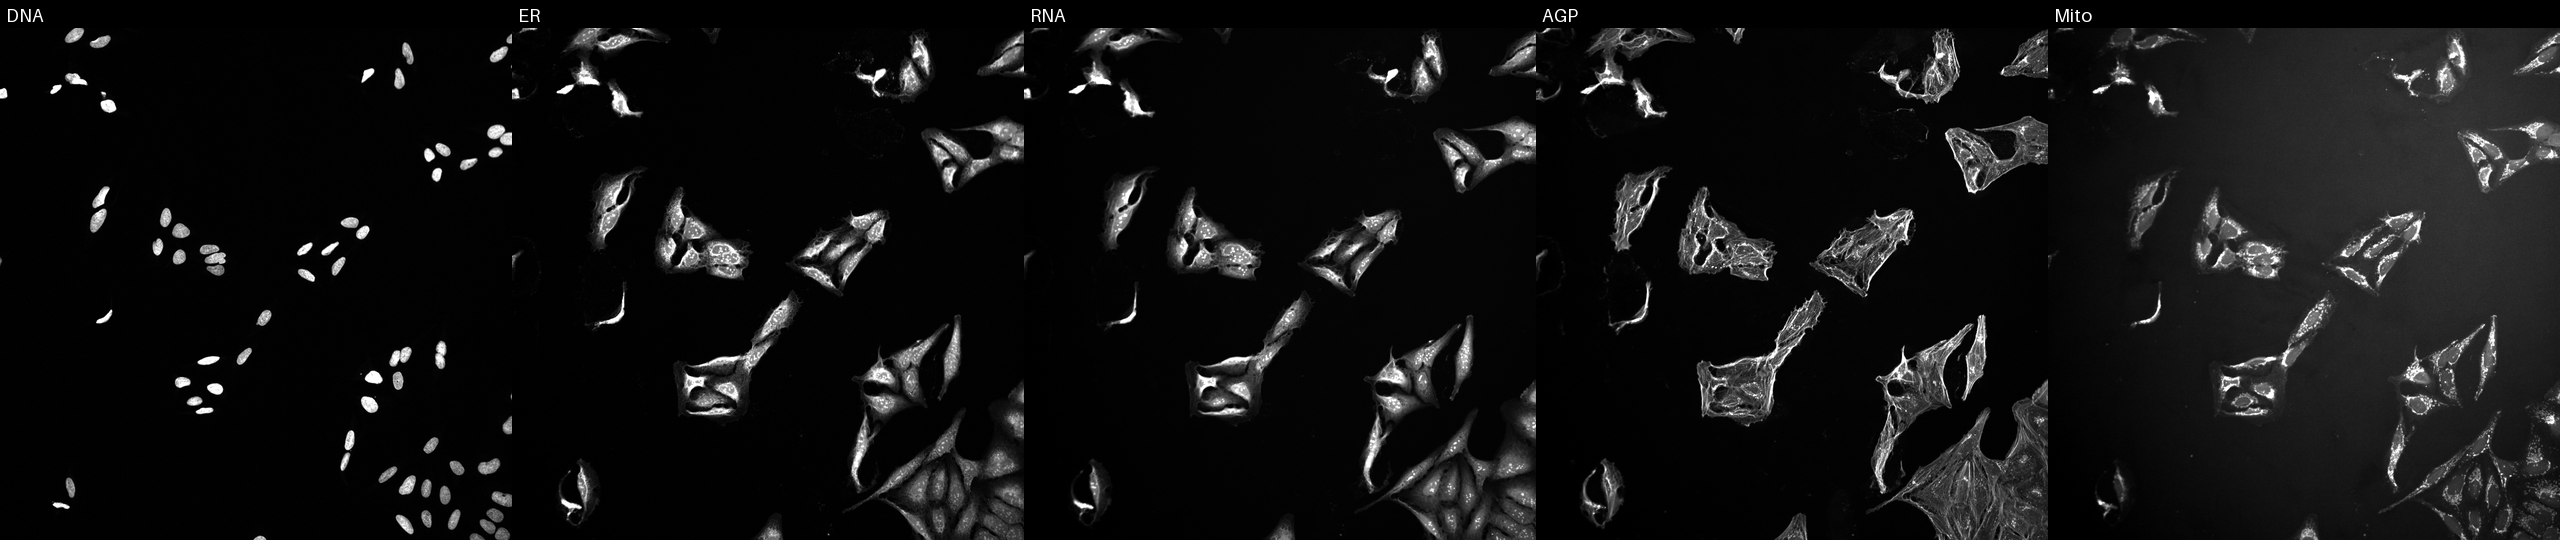
JUMP Cell Painting — TARGET2 plate. U2OS cells treated with a small-molecule compound (InChIKey AECDBHGVIIRMOI-UHFFFAOYSA-N) (JUMP id JCP2022_000794). Panels show, left to right, DNA, ER, RNA, AGP, and Mito.